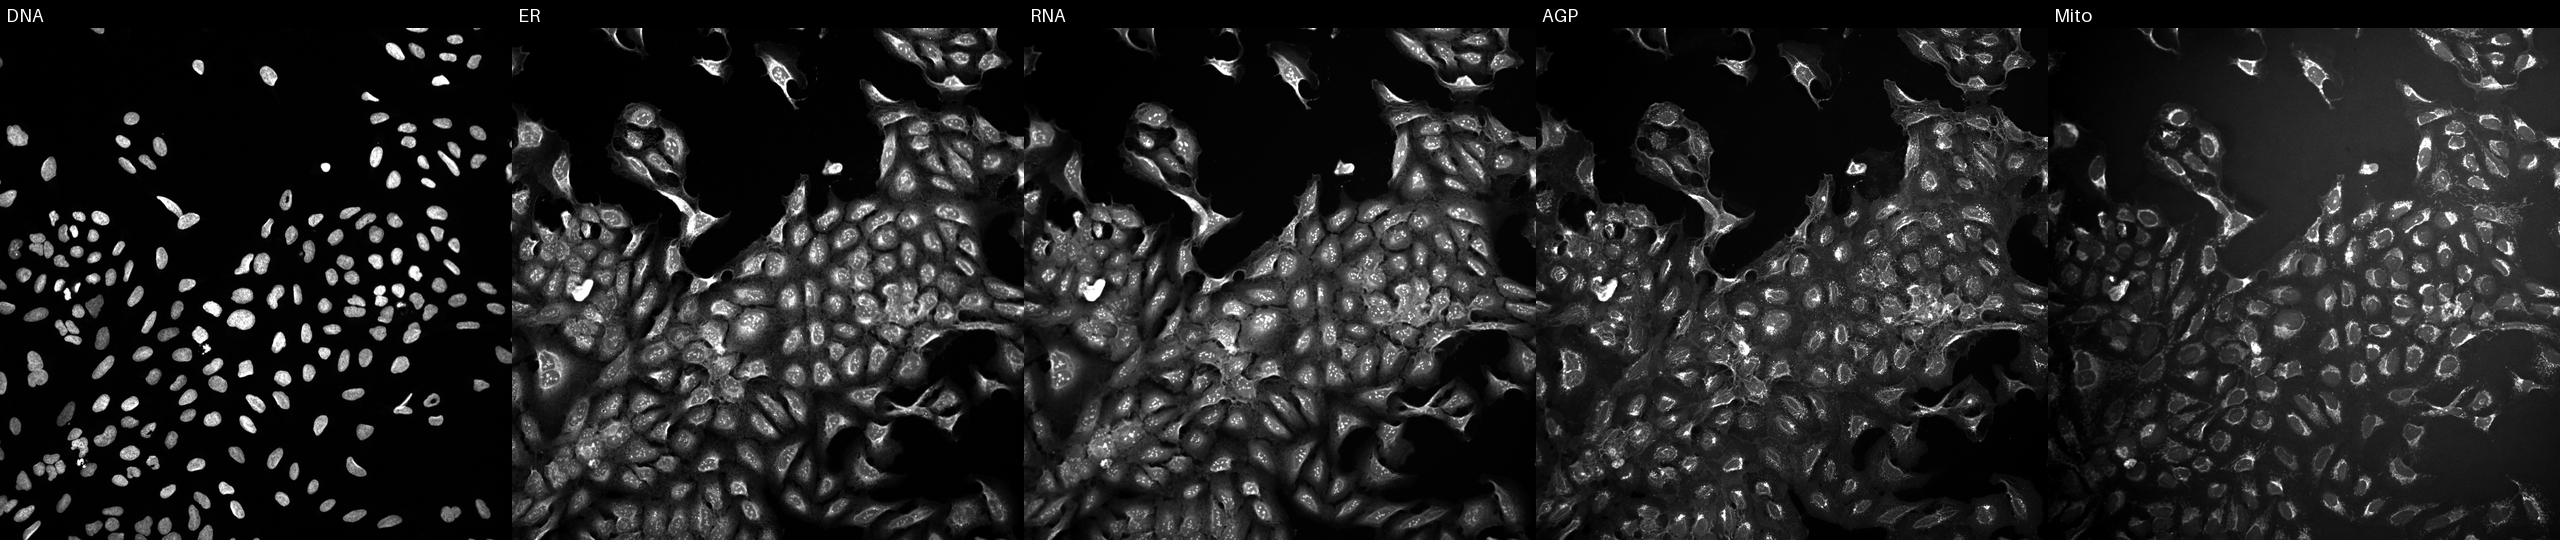
High-content fluorescence microscopy (Cell Painting). Cell line: U2OS. Perturbation: perturbed with a small-molecule compound (InChIKey NITYDPDXAAFEIT-UHFFFAOYSA-N) [SMILES: CNC(=O)C(Cc1c[nH]c2ccccc12)NC(=O)C(CC(O)=NO)CC(C)C]. The five panels, left to right, show DNA, ER, RNA, AGP, and Mito. Source 10, plate Dest210803-153958, well M17.